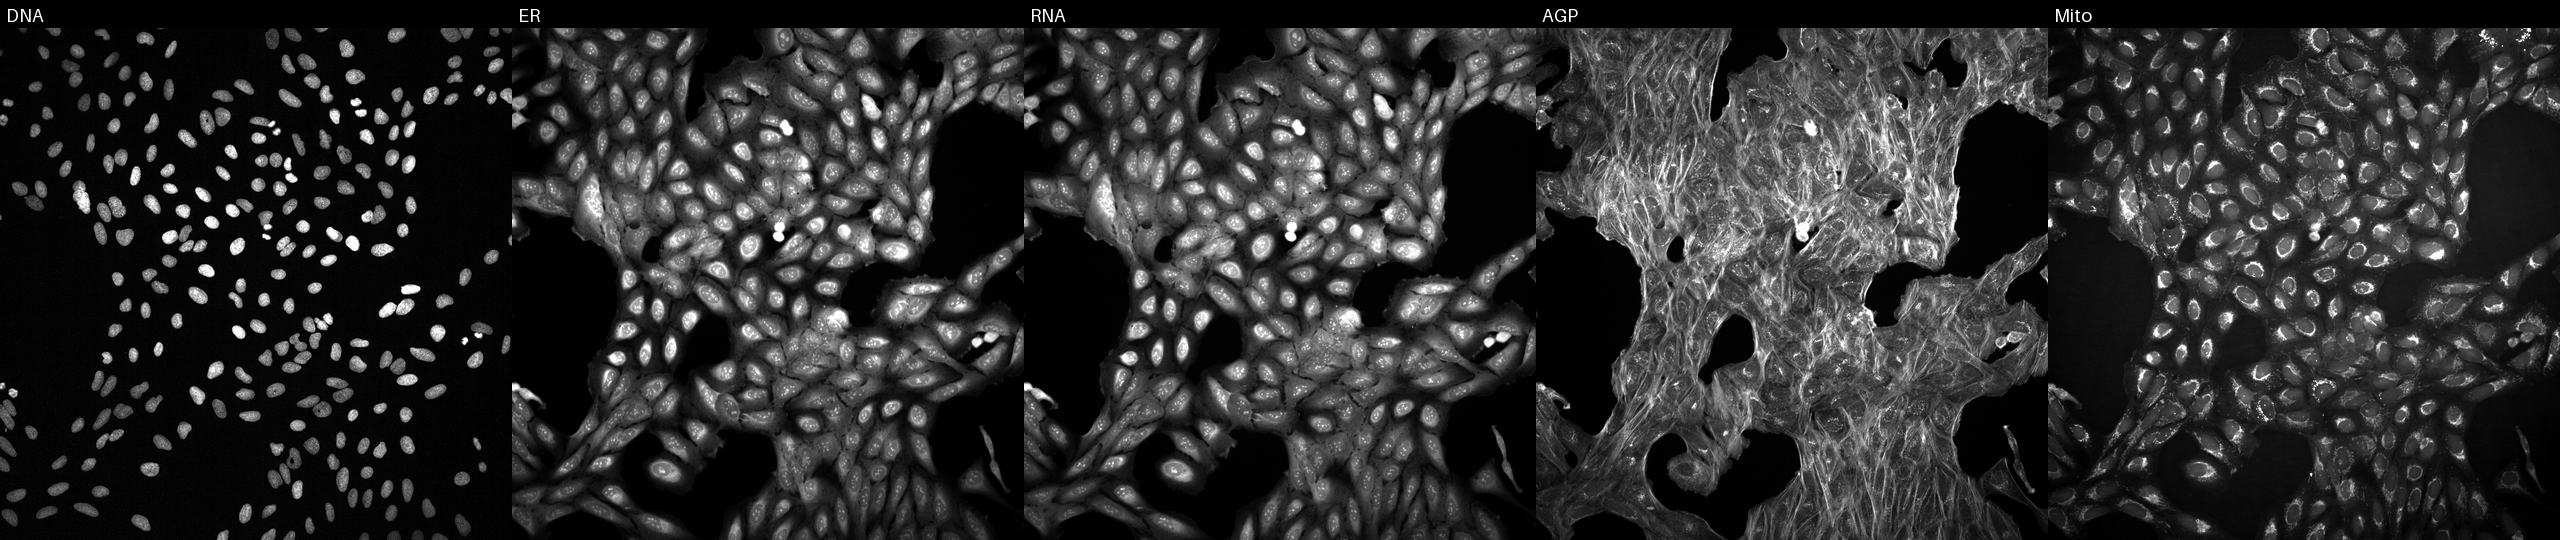
This image strip shows the five Cell Painting channels for a single field of U2OS cells perturbed with a small-molecule compound (InChIKey QKRPWOJRFFBQRG-UHFFFAOYSA-N) [SMILES: O=S(=O)(Nc1cccc(Oc2cnccn2)c1)c1ccc(OC(F)(F)F)cc1]. Panels show, left to right, Hoechst 33342, concanavalin A, SYTO 14, phalloidin and WGA, MitoTracker. Source 2, plate 1053601763, well G17.